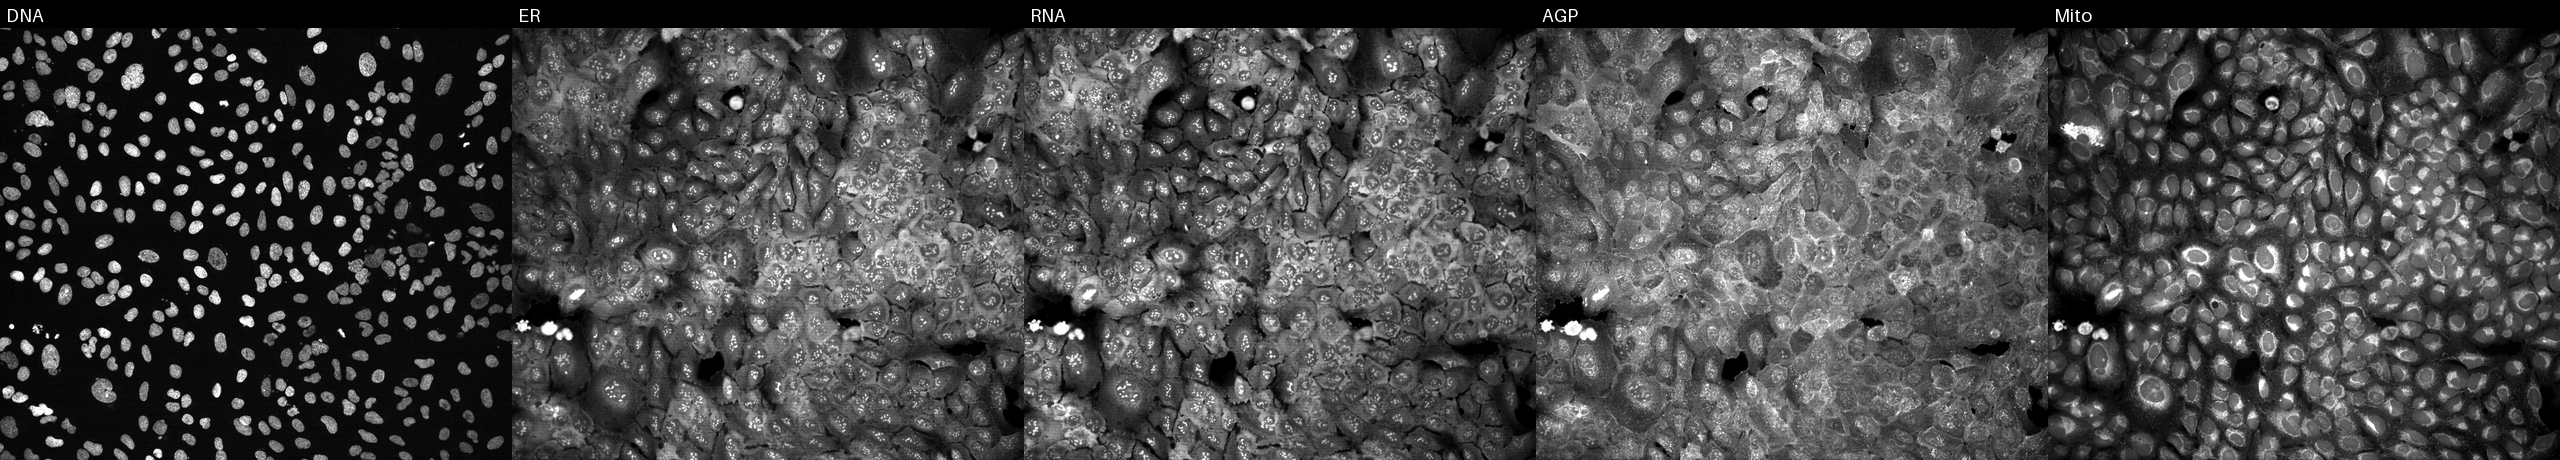
From left to right: Hoechst 33342, concanavalin A, SYTO 14, phalloidin and WGA, MitoTracker. U2OS osteosarcoma cells CRISPR-edited to disrupt CHAT (JUMP id JCP2022_801278). Cell Painting assay, JUMP-CP dataset.